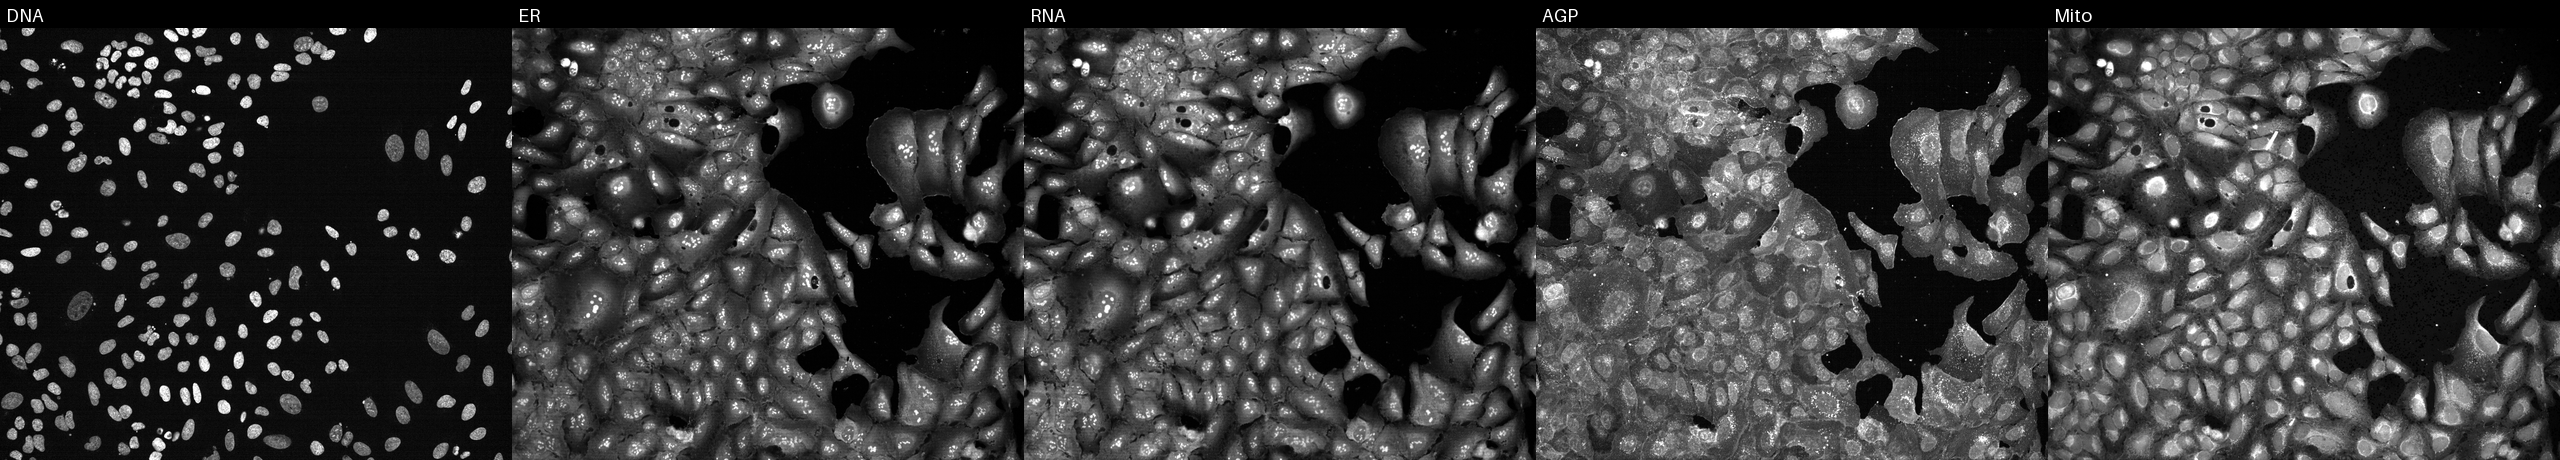
This image strip shows the five Cell Painting channels for a single field of U2OS cells with ATP8A2 knocked out by CRISPR. Panels show, left to right, DNA (nuclei); ER (endoplasmic reticulum); RNA (nucleoli and cytoplasmic RNA); AGP (actin cytoskeleton, Golgi, and plasma membrane); Mito (mitochondria). Source 13, plate CP-CC9-R1-01, well B13.